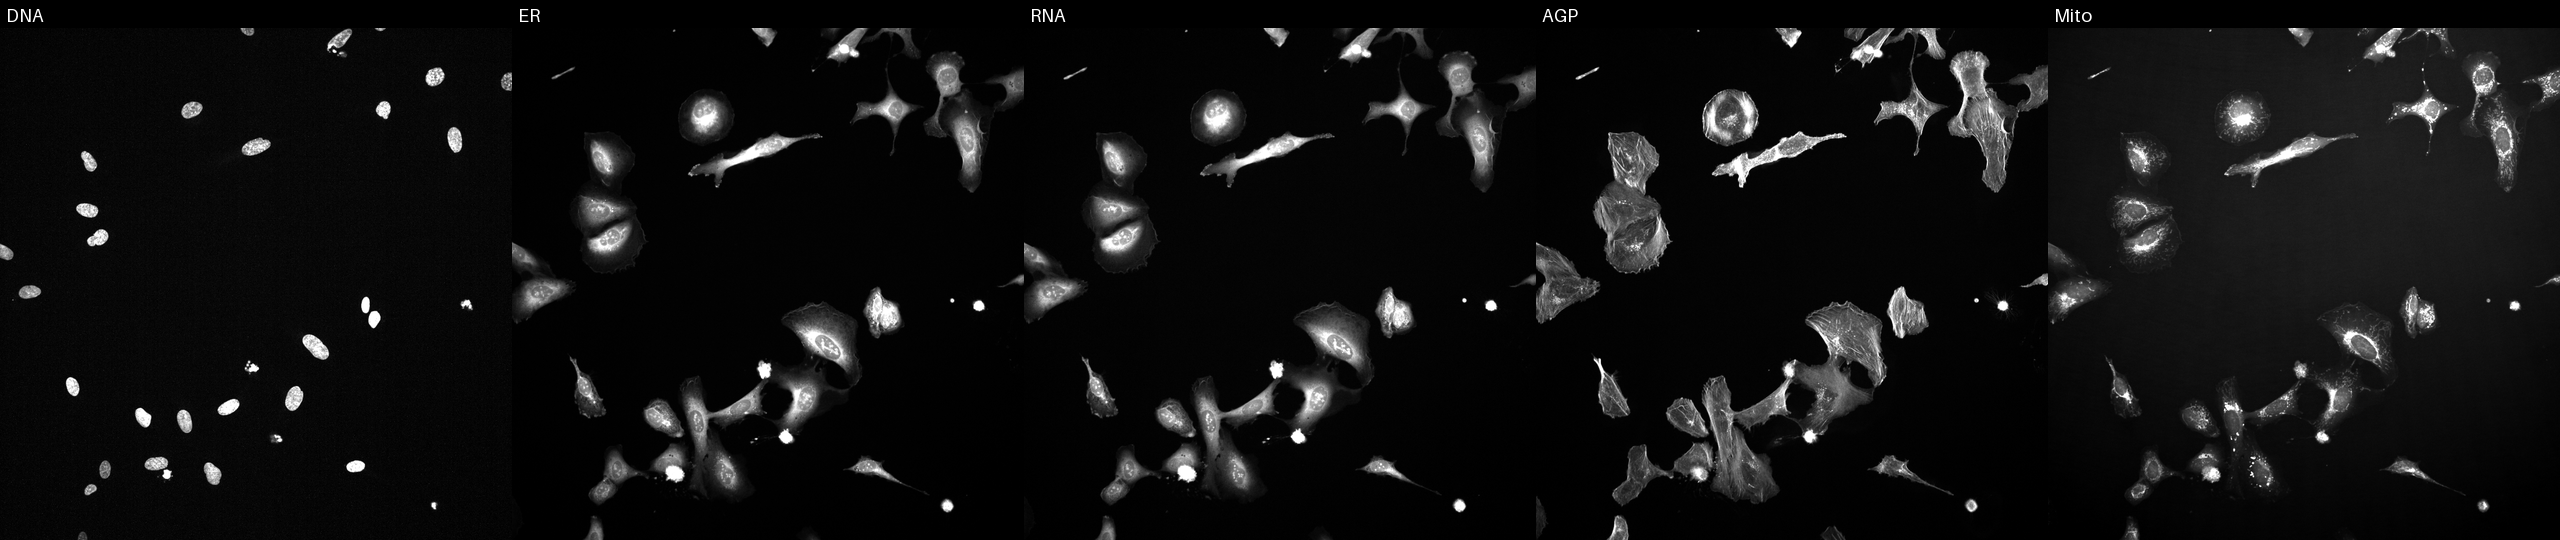
Five-channel Cell Painting image of U2OS cells exposed to a small-molecule compound (InChIKey HUXYBQXJVXOMKX-UHFFFAOYSA-N) (JUMP id JCP2022_032771). Channels (left→right): Hoechst 33342, concanavalin A, SYTO 14, phalloidin and WGA, MitoTracker.